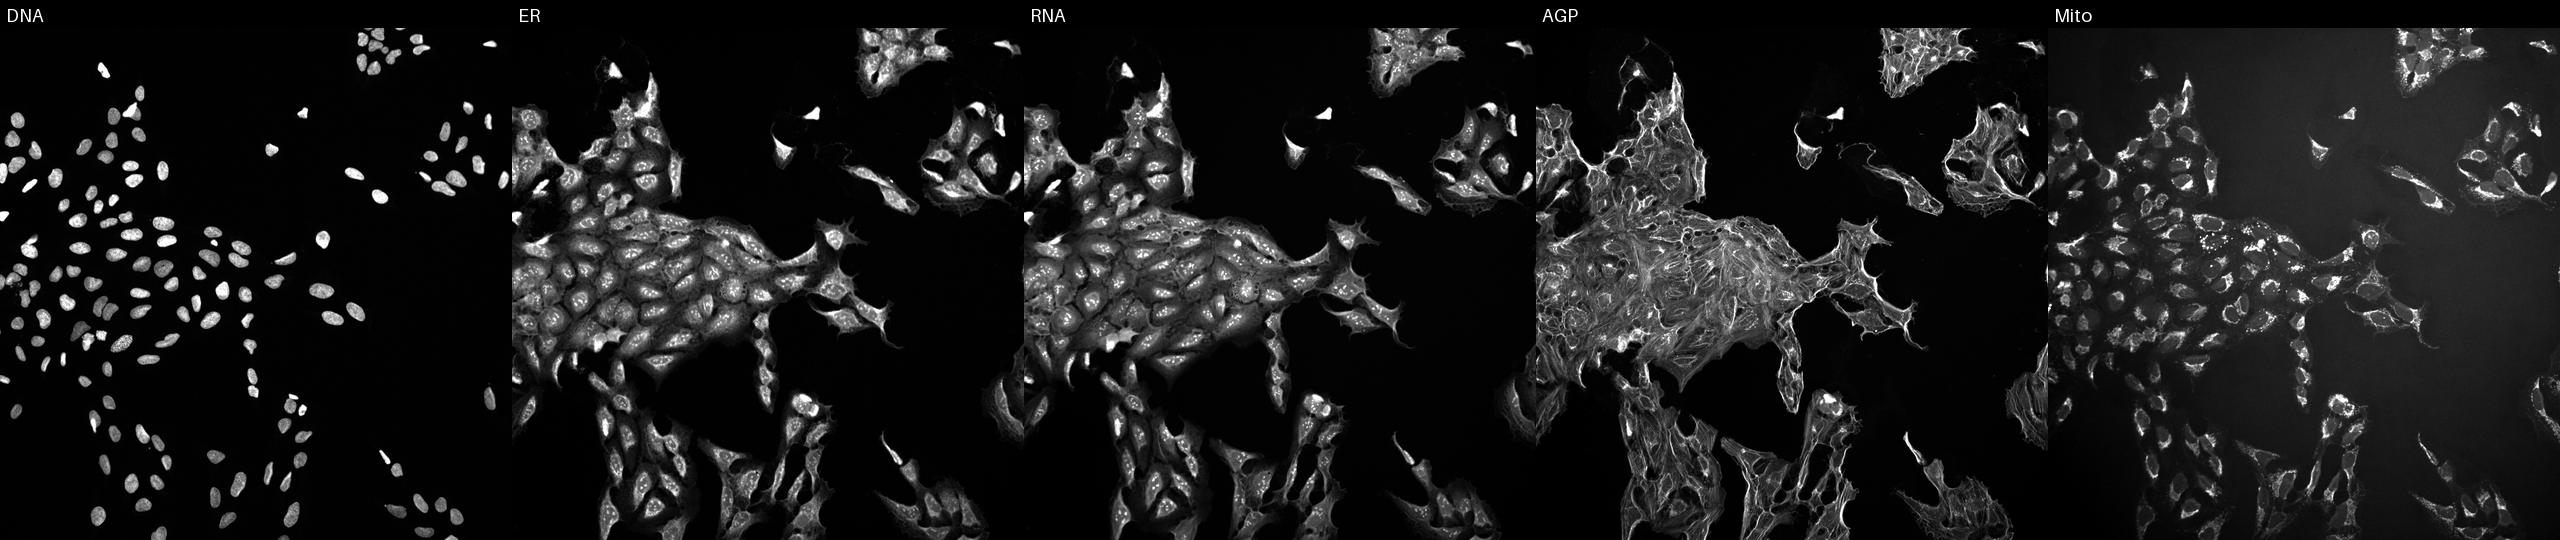
This image strip shows the five Cell Painting channels for a single field of U2OS cells perturbed with a small-molecule compound (InChIKey XEYBRNLFEZDVAW-UHFFFAOYSA-N) (JUMP id JCP2022_103217). From left to right: Hoechst 33342, concanavalin A, SYTO 14, phalloidin and WGA, MitoTracker. Source 10, plate Dest210726-160150, well A14.